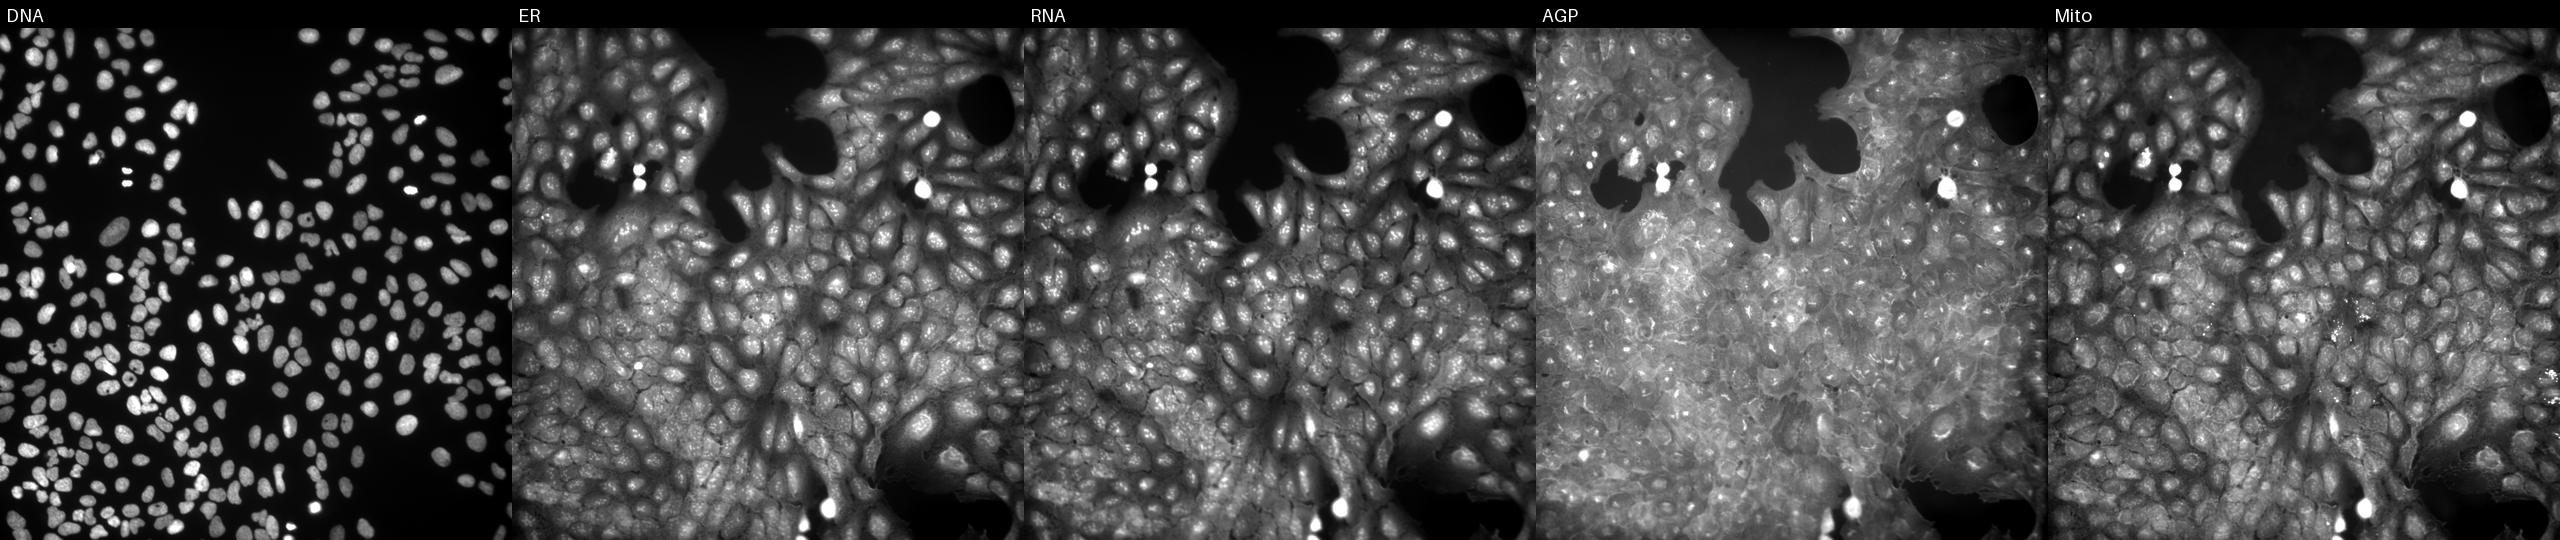
This image strip shows the five Cell Painting channels for a single field of U2OS cells exposed to a small-molecule compound (InChIKey IVAVELBVHXCUDH-UHFFFAOYSA-N). Channels (left→right): DNA, ER, RNA, AGP, and Mito.